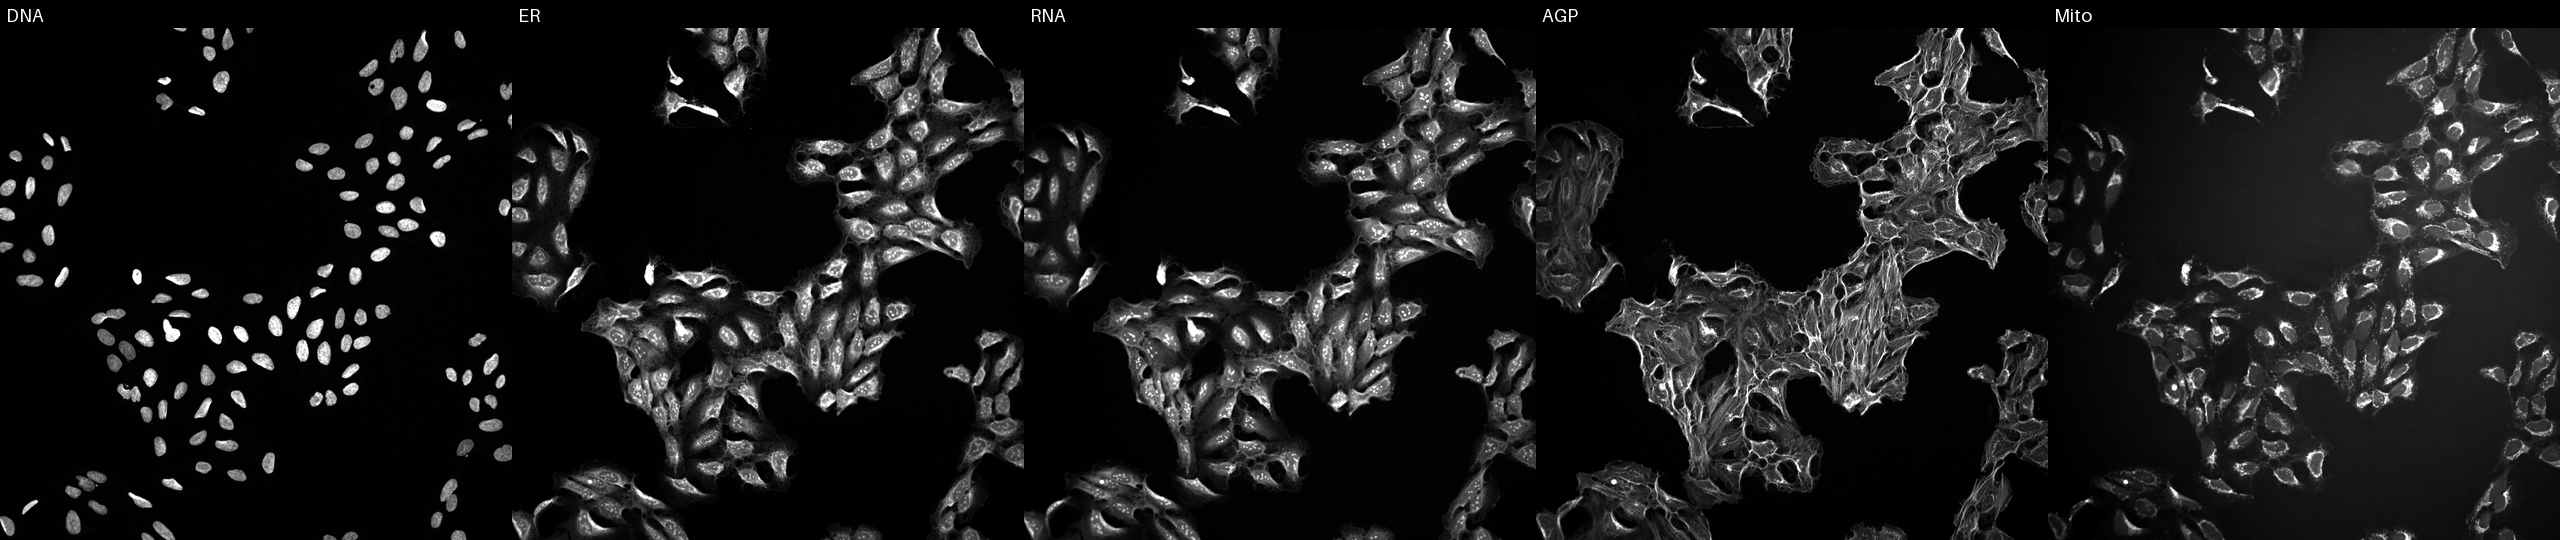
This image strip shows the five Cell Painting channels for a single field of U2OS cells exposed to DMSO alone as a negative control (JUMP id JCP2022_033924). Panels show, left to right, DNA, ER, RNA, AGP, and Mito. Source 10, plate Dest210726-160150, well N20.